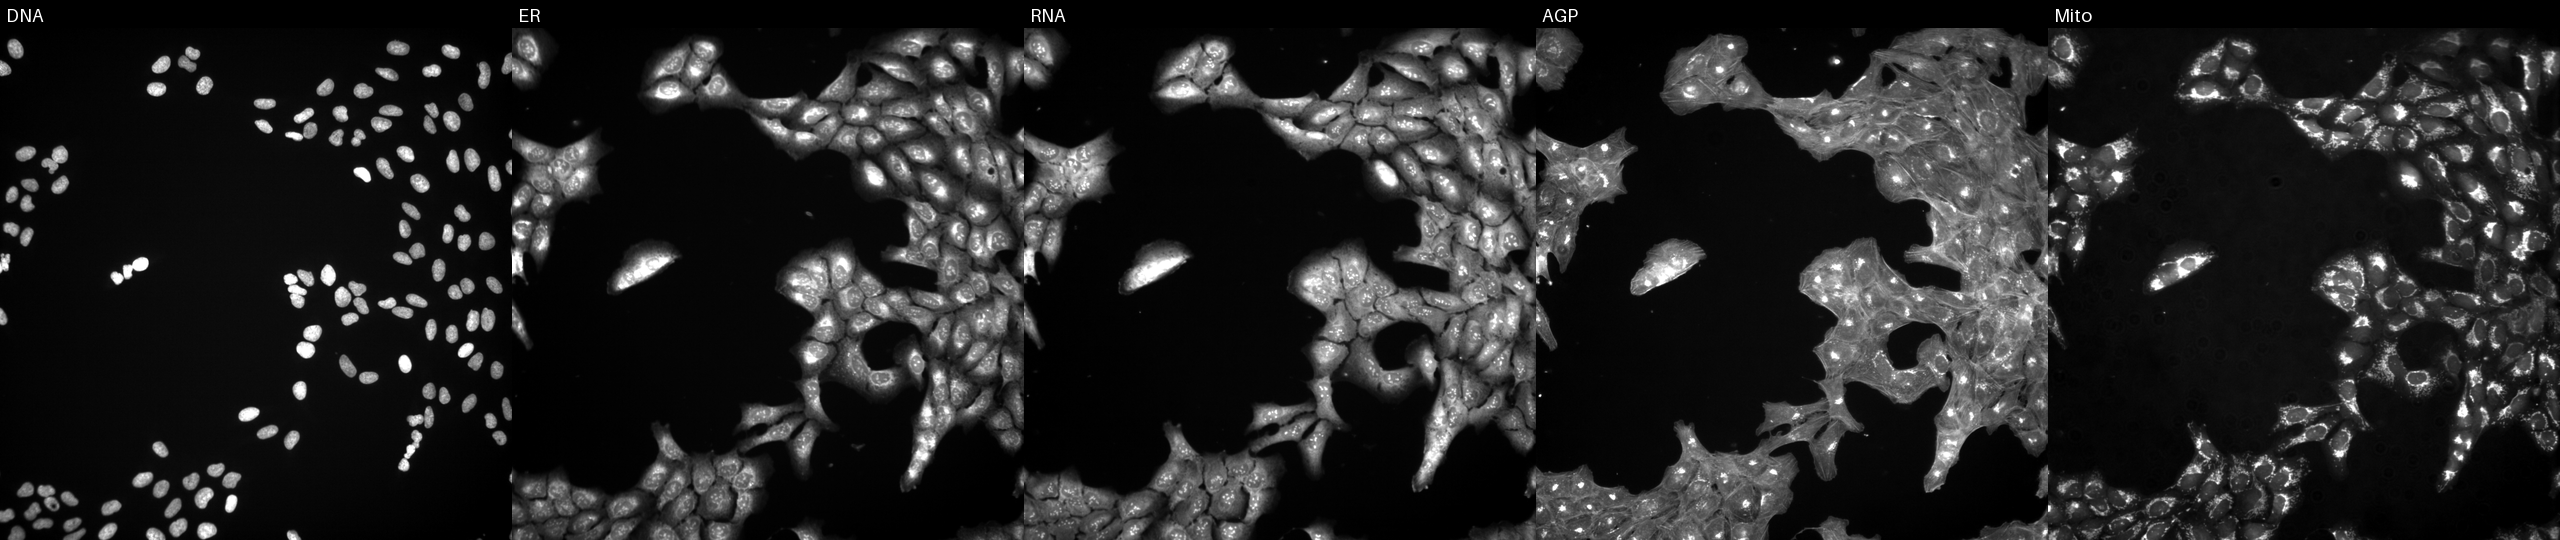
This image strip shows the five Cell Painting channels for a single field of U2OS cells treated with a small-molecule compound. The five panels, left to right, show Hoechst 33342, concanavalin A, SYTO 14, phalloidin and WGA, MitoTracker.